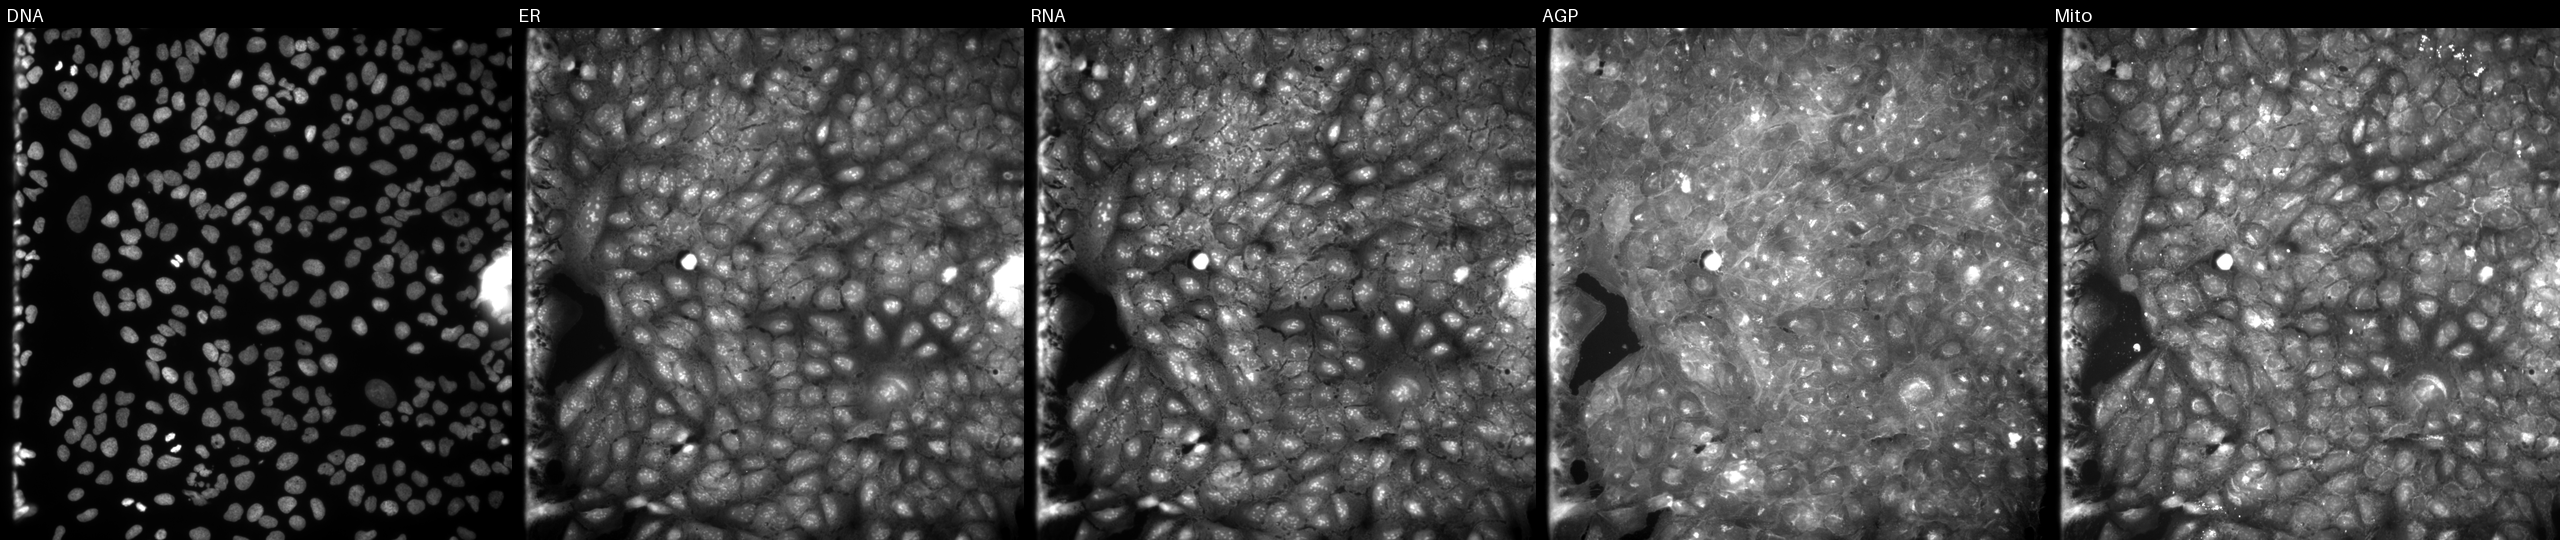
Five-channel Cell Painting image of U2OS cells exposed to a small-molecule compound. The five panels, left to right, show Hoechst 33342, concanavalin A, SYTO 14, phalloidin and WGA, MitoTracker.